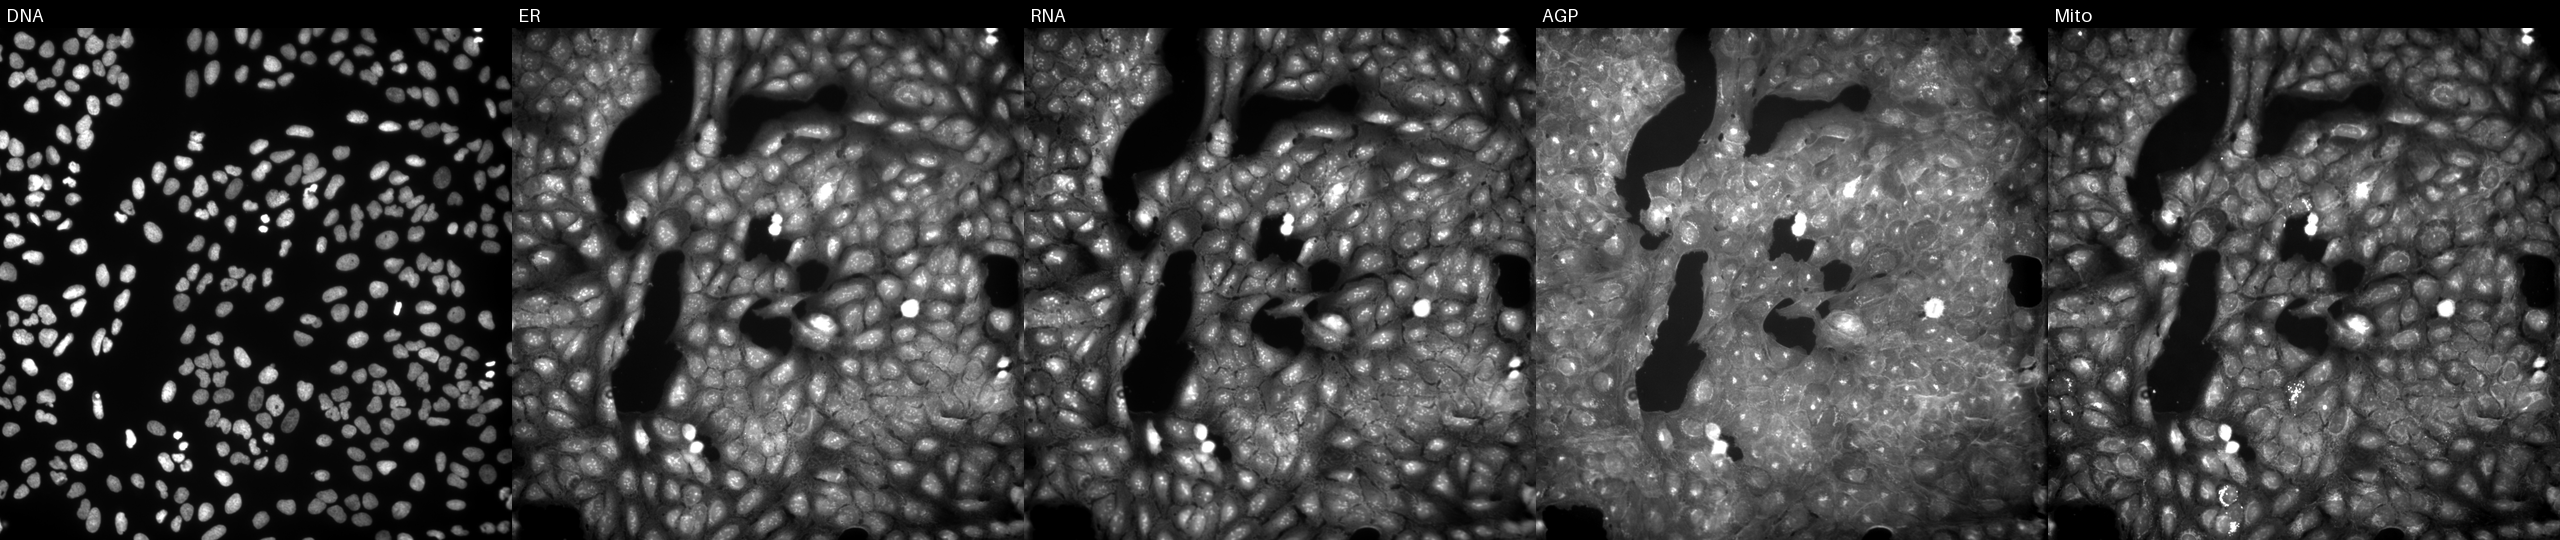
Five-channel Cell Painting image of U2OS cells treated with a small-molecule compound [SMILES: NC(=O)Cc1c(O)n(-c2ccccc2)c(=S)n1NC(=O)c1ccccc1]. The five panels, left to right, show DNA (nuclei); ER (endoplasmic reticulum); RNA (nucleoli and cytoplasmic RNA); AGP (actin cytoskeleton, Golgi, and plasma membrane); Mito (mitochondria).